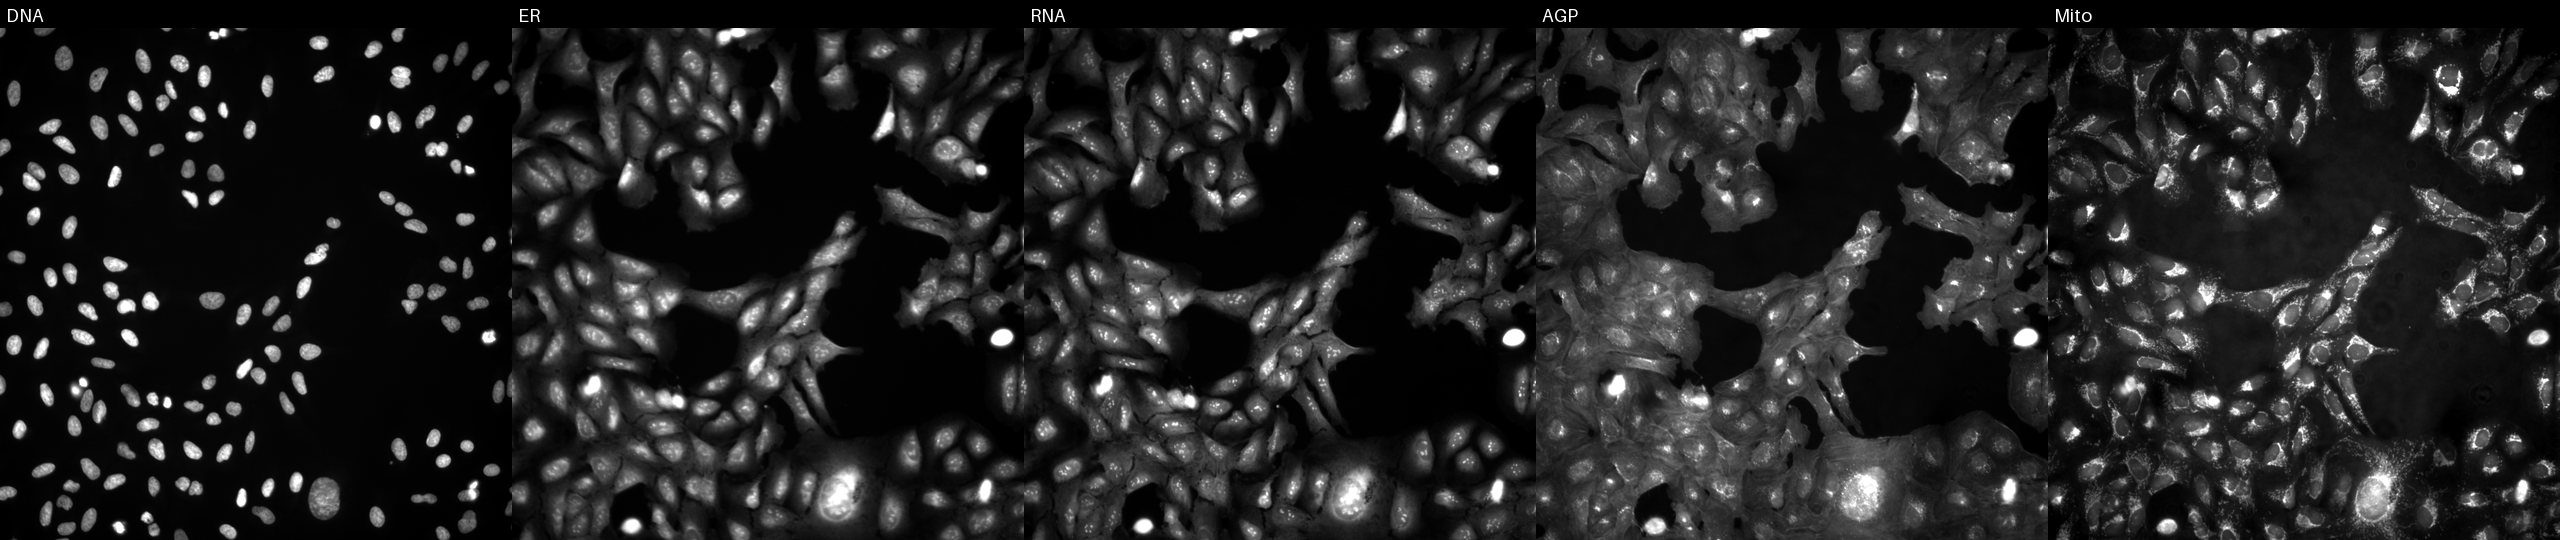
JUMP Cell Painting — ORF plate. U2OS cells in an empty control well (no perturbation). Channels (left→right): Hoechst 33342, concanavalin A, SYTO 14, phalloidin and WGA, MitoTracker. Source 4, plate BR00123946, well C04.